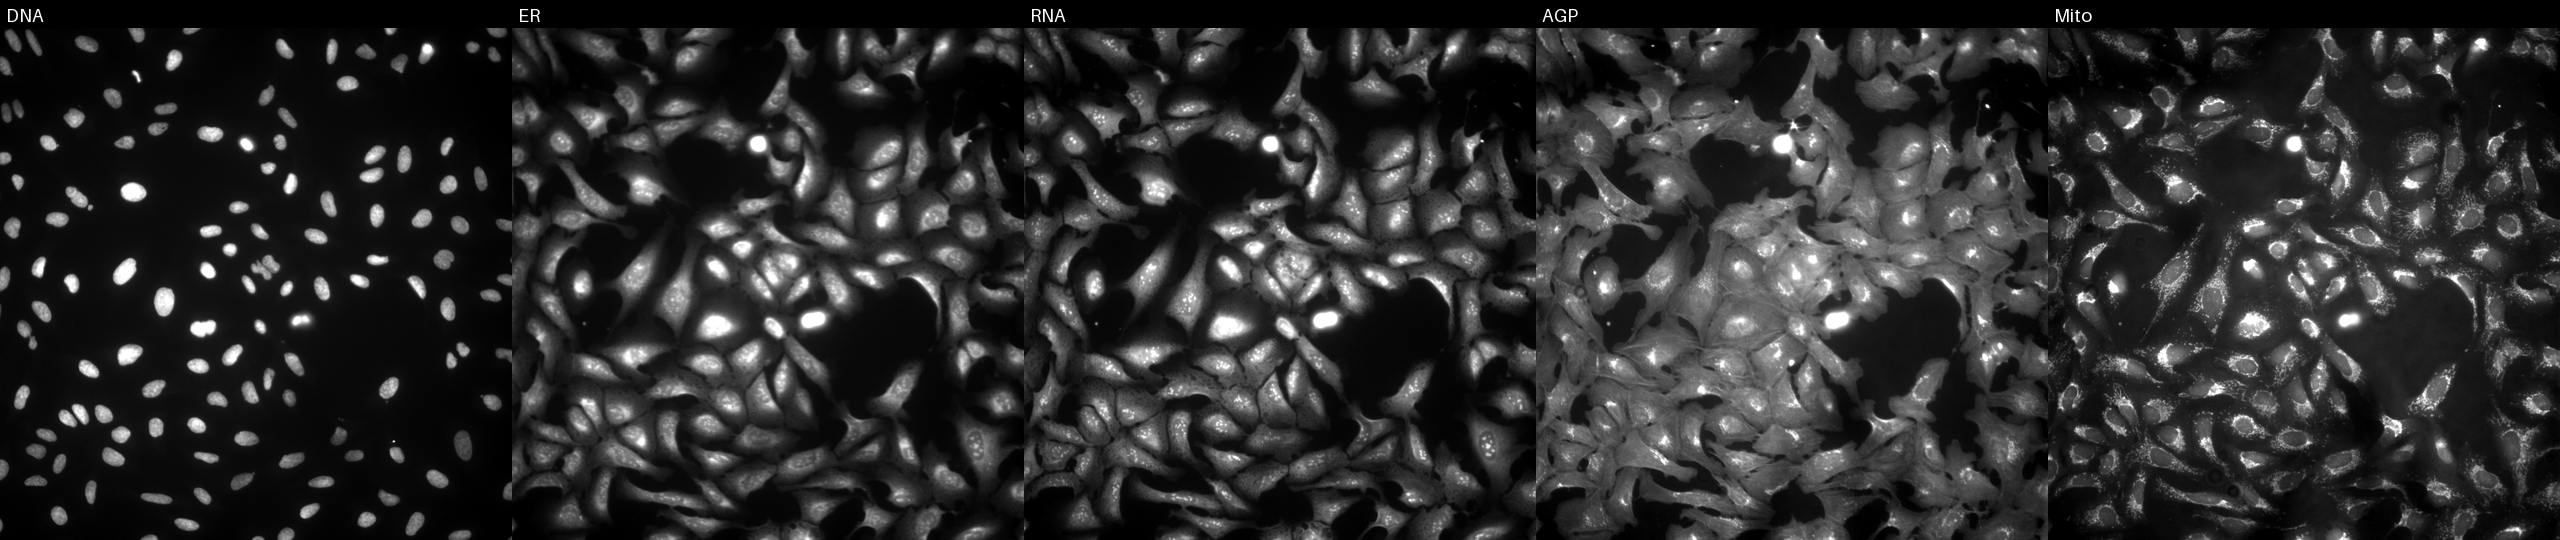
U2OS cells, Cell Painting assay, transduced with an ORF construct for TACC1. The five panels, left to right, show Hoechst 33342, concanavalin A, SYTO 14, phalloidin and WGA, MitoTracker. Each panel is percentile-stretched 16-bit fluorescence. Source 4, plate BR00123506, well J07.